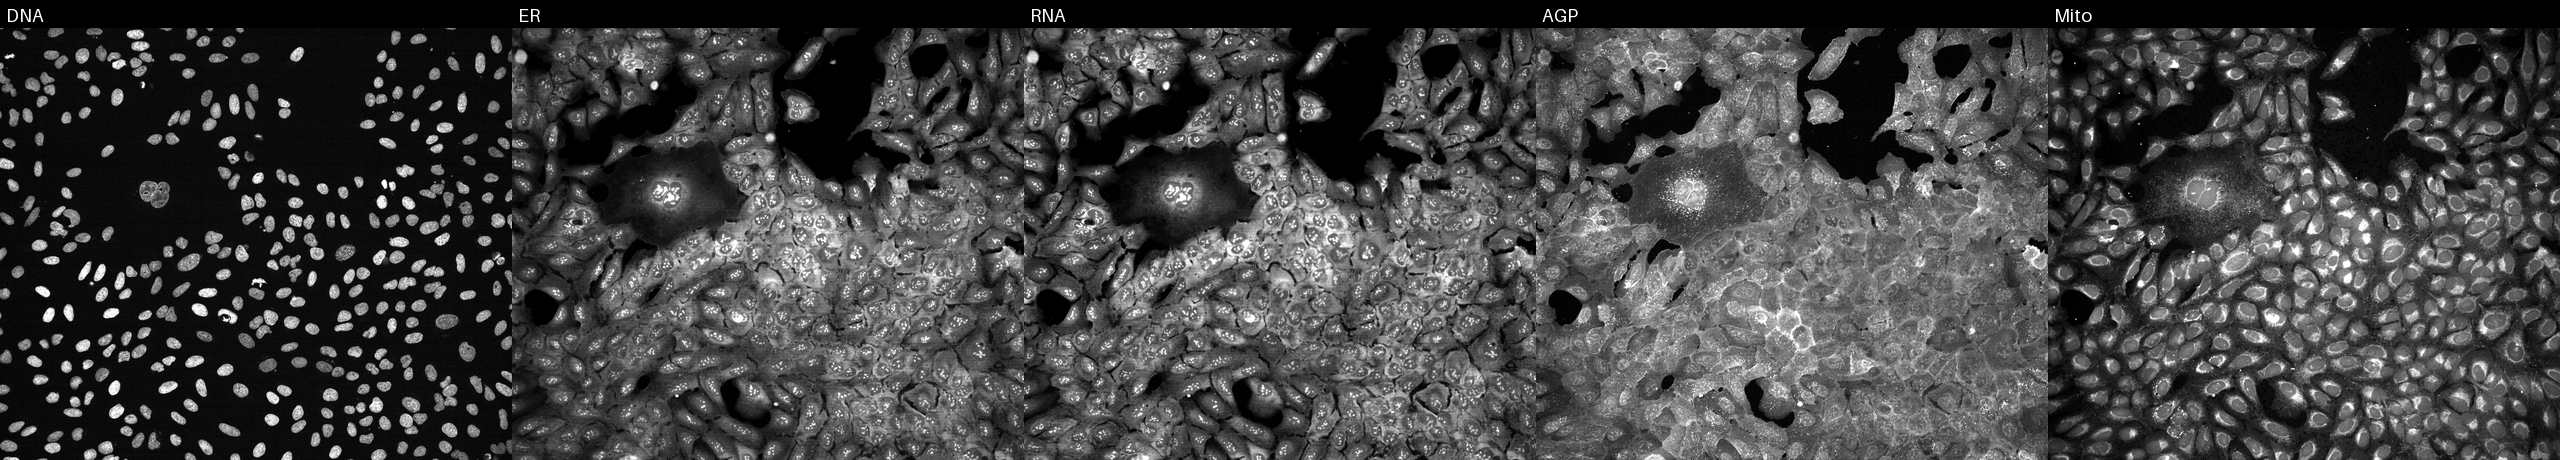
JUMP Cell Painting — CRISPR plate. U2OS cells following CRISPR knockout of SEPT5 (JUMP id JCP2022_806265). From left to right: DNA (nuclei); ER (endoplasmic reticulum); RNA (nucleoli and cytoplasmic RNA); AGP (actin cytoskeleton, Golgi, and plasma membrane); Mito (mitochondria).